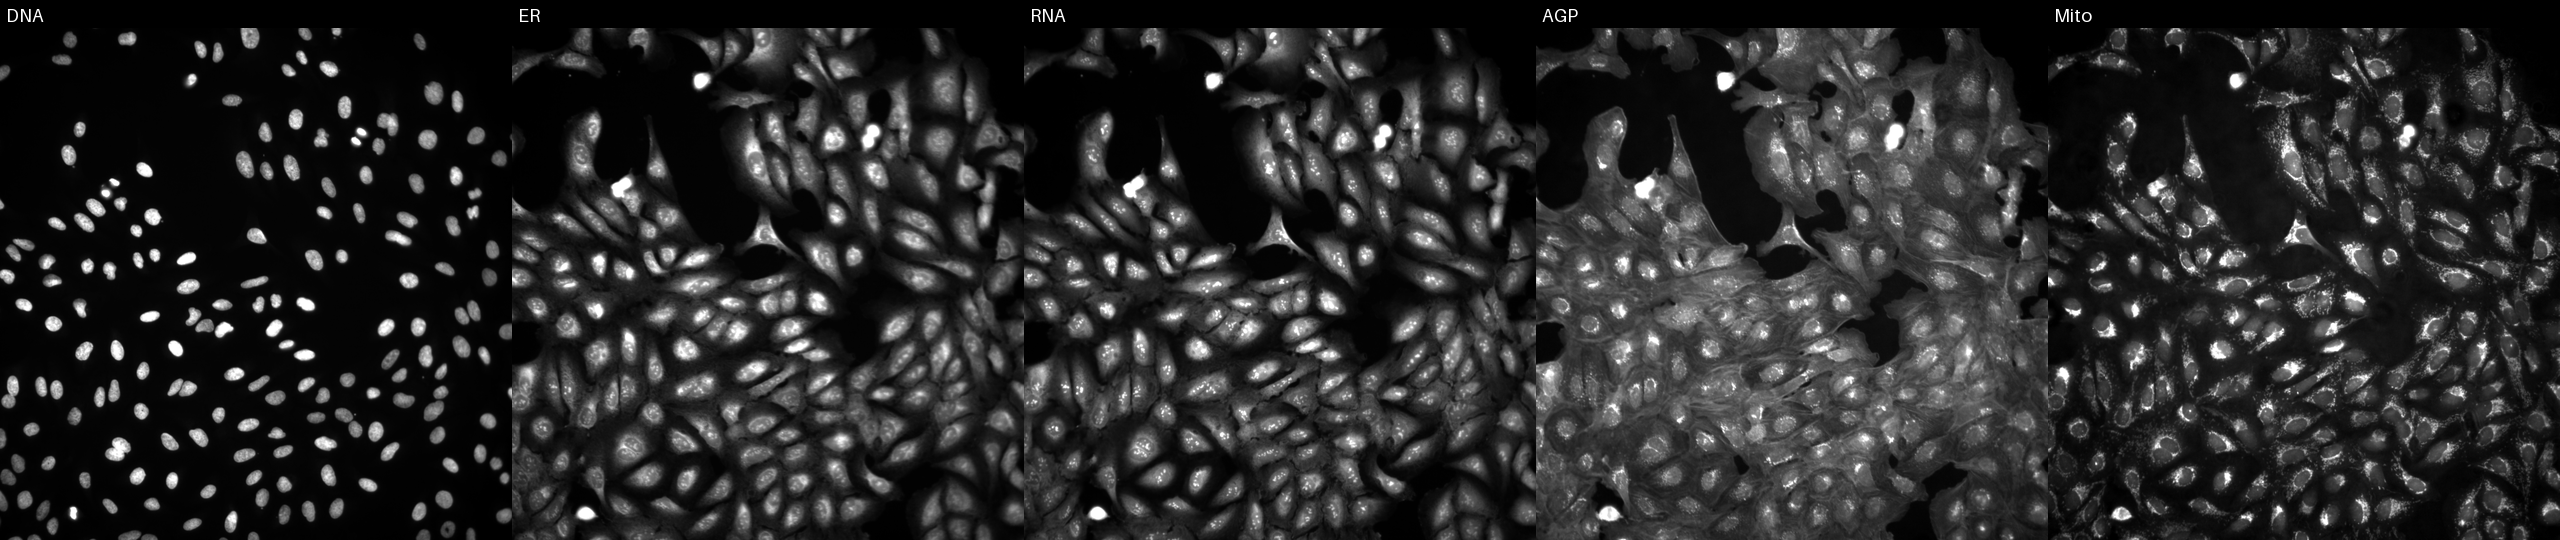
High-content fluorescence microscopy (Cell Painting). Cell line: U2OS. Perturbation: untreated (empty-well control). Channels (left→right): DNA, ER, RNA, AGP, and Mito. Source 4, plate BR00124793, well P21.